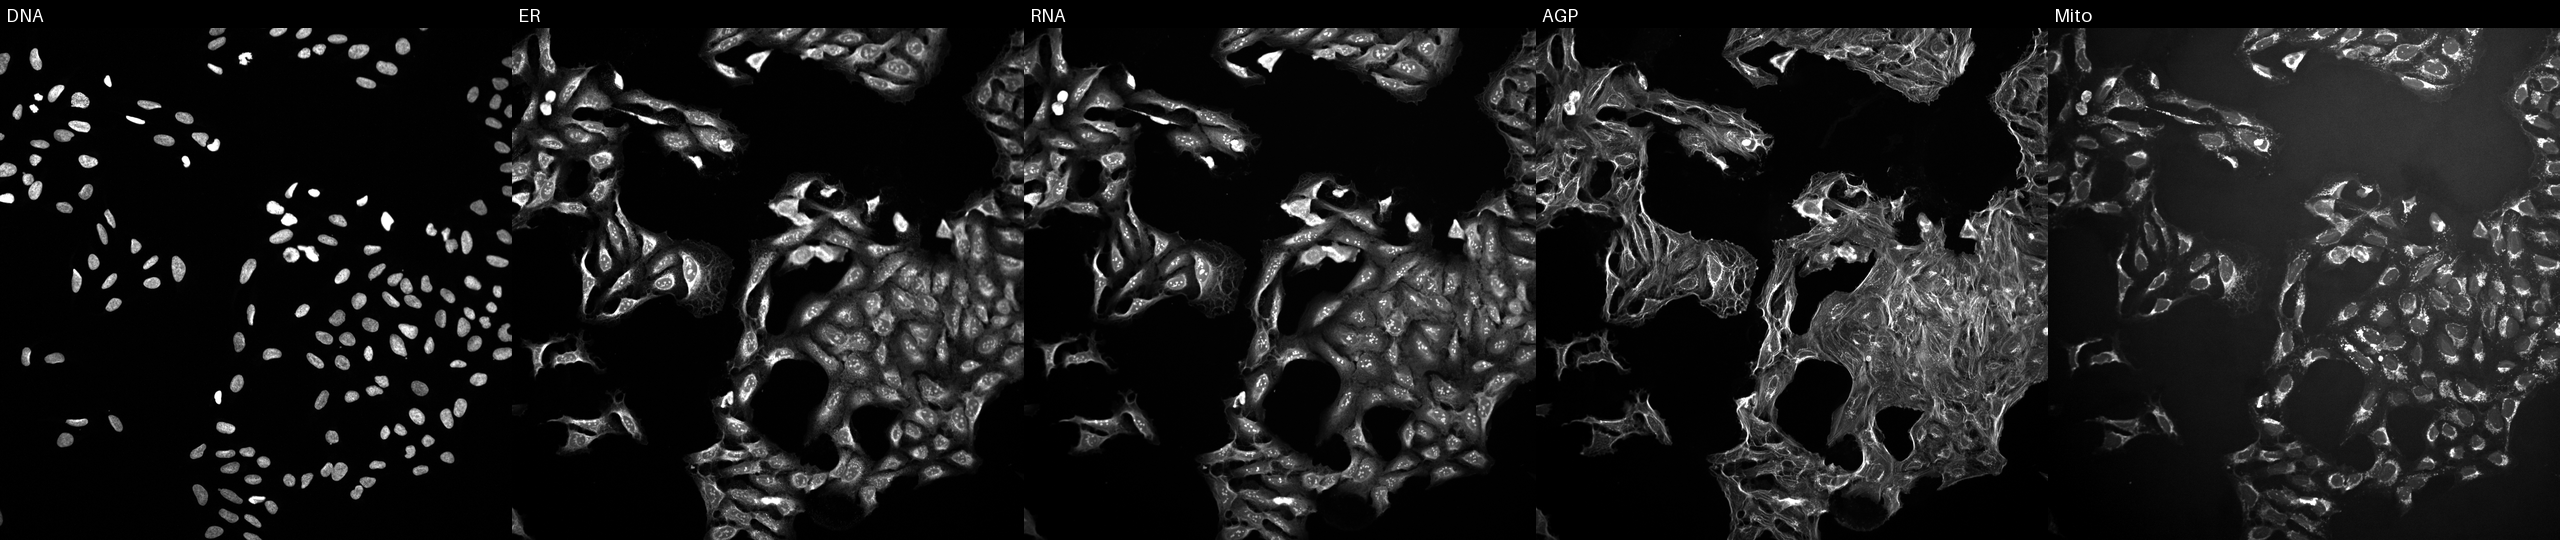
Channels (left→right): Hoechst 33342, concanavalin A, SYTO 14, phalloidin and WGA, MitoTracker. U2OS osteosarcoma cells perturbed with a small-molecule compound (InChIKey IIQUYGWWHIHOCF-UHFFFAOYSA-N). Cell Painting assay, JUMP-CP dataset.